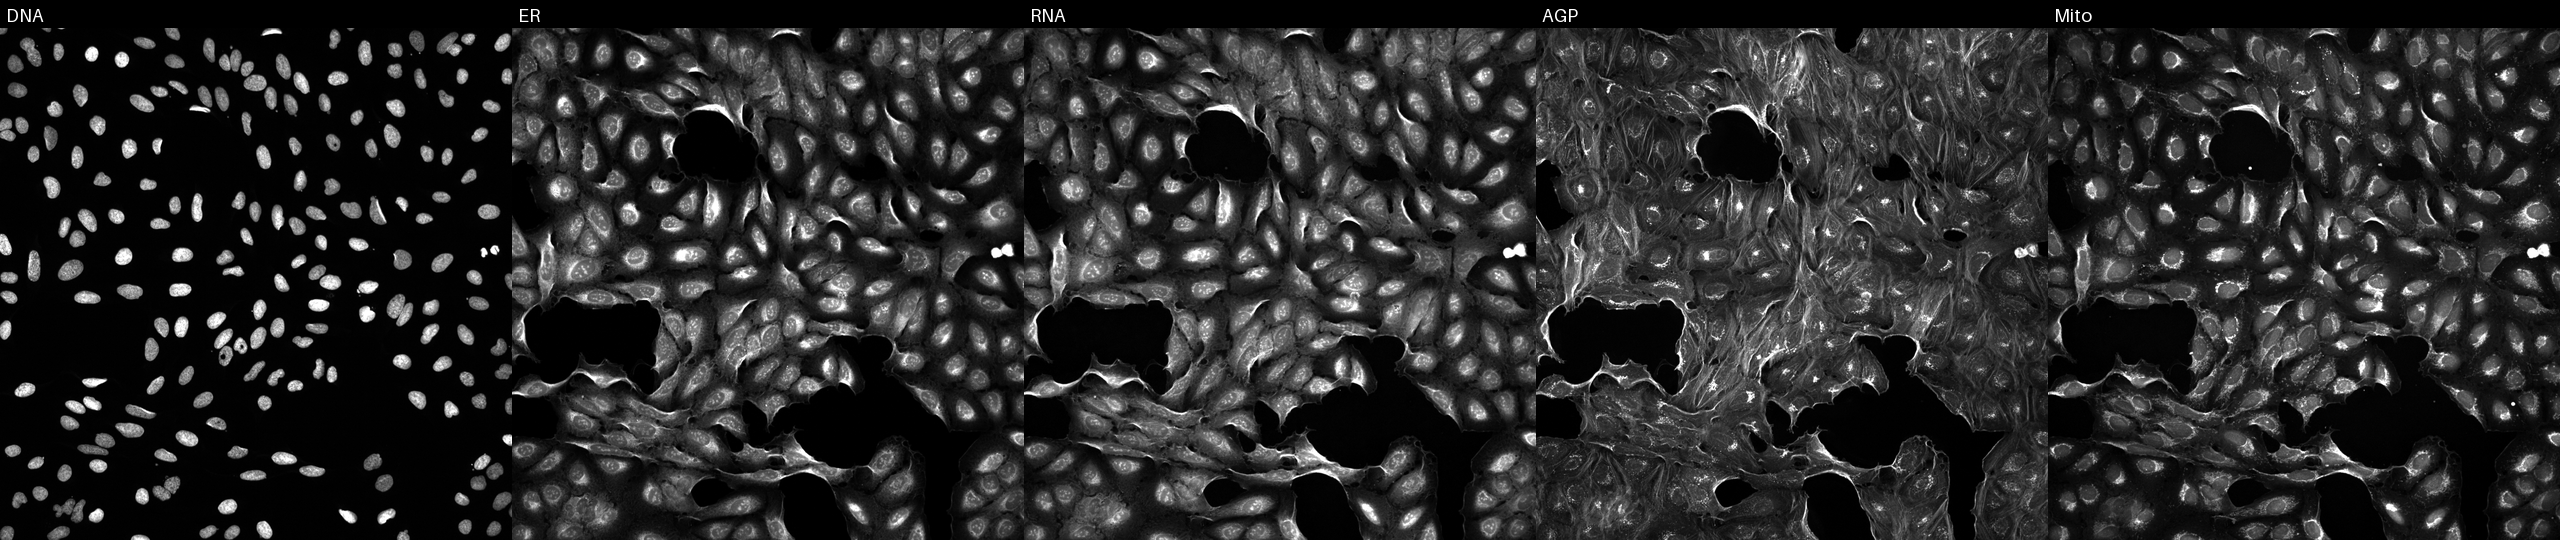
From left to right: Hoechst 33342, concanavalin A, SYTO 14, phalloidin and WGA, MitoTracker. U2OS osteosarcoma cells exposed to a small-molecule compound (InChIKey CAOWNCTTWGSKDO-UHFFFAOYSA-N). Cell Painting assay, JUMP-CP dataset.